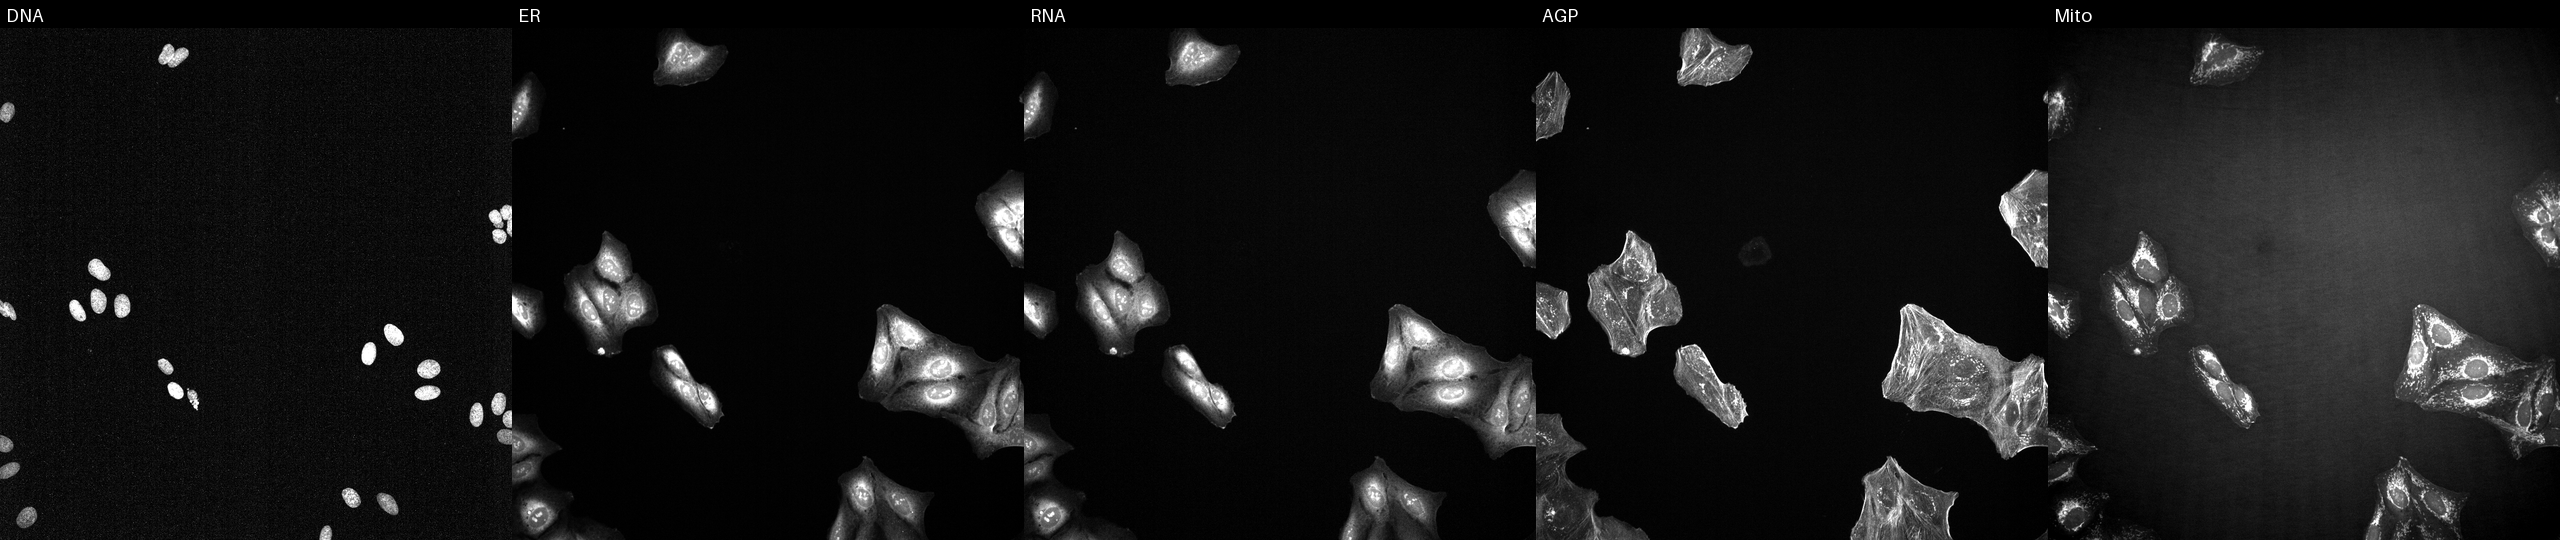
Five-channel Cell Painting image of U2OS cells perturbed with a small-molecule compound (InChIKey RAMROQQYRRQPDL-UHFFFAOYSA-N). Panels show, left to right, Hoechst 33342, concanavalin A, SYTO 14, phalloidin and WGA, MitoTracker. Source 2, plate 1053599503, well C22.